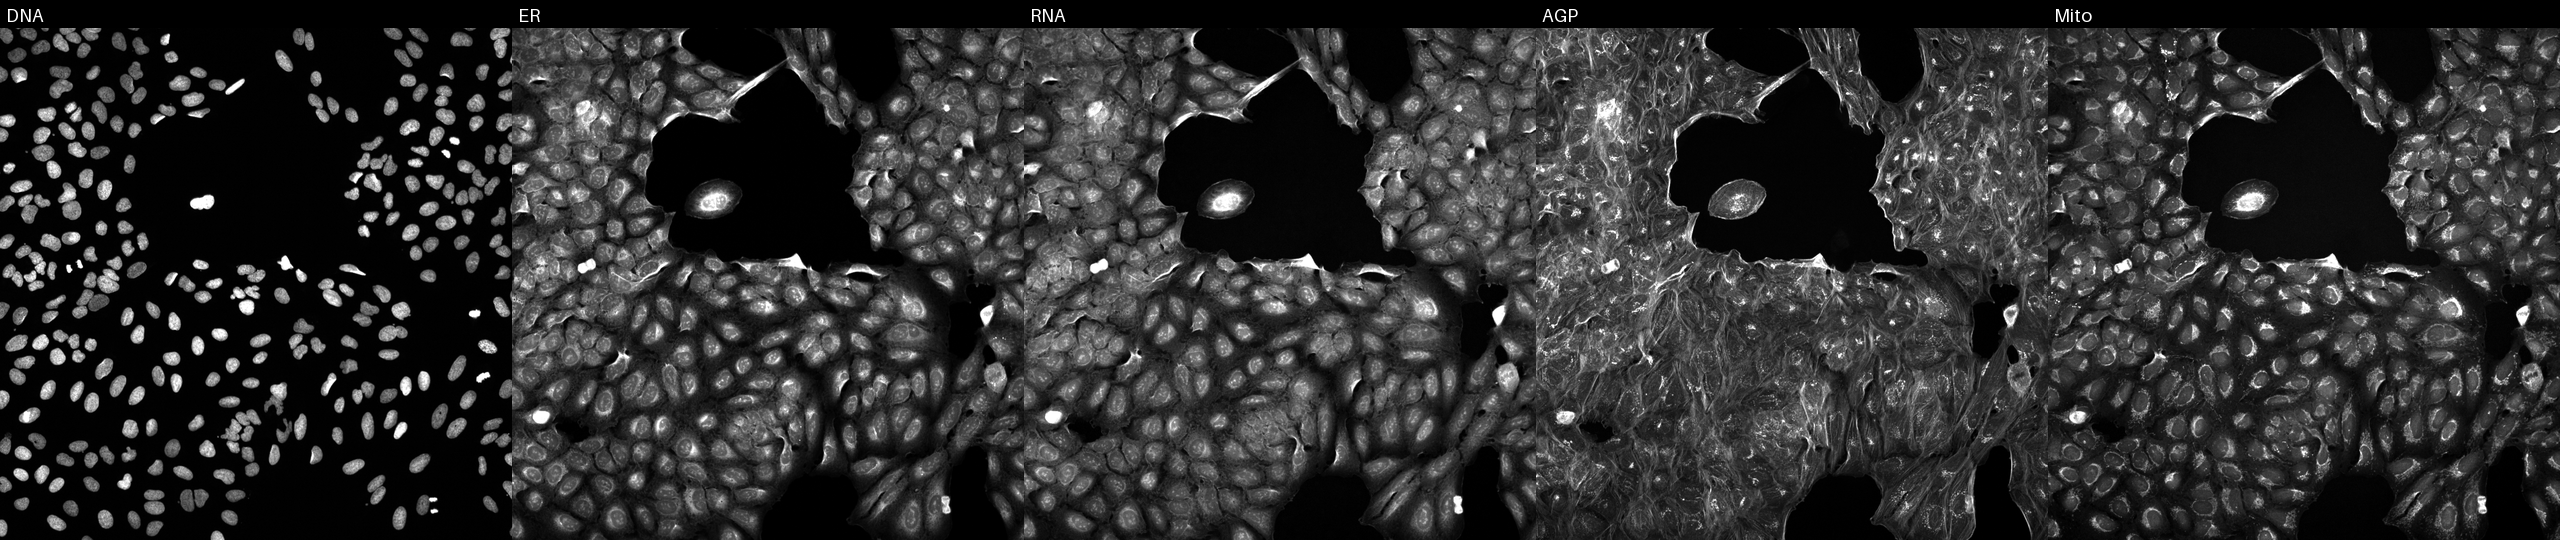
Five-channel Cell Painting image of U2OS cells treated with a small-molecule compound (InChIKey NGTDJJKTGRNNAU-UHFFFAOYSA-N) (JUMP id JCP2022_058889). From left to right: Hoechst 33342, concanavalin A, SYTO 14, phalloidin and WGA, MitoTracker. Source 5, plate ACPJUM012, well J16.